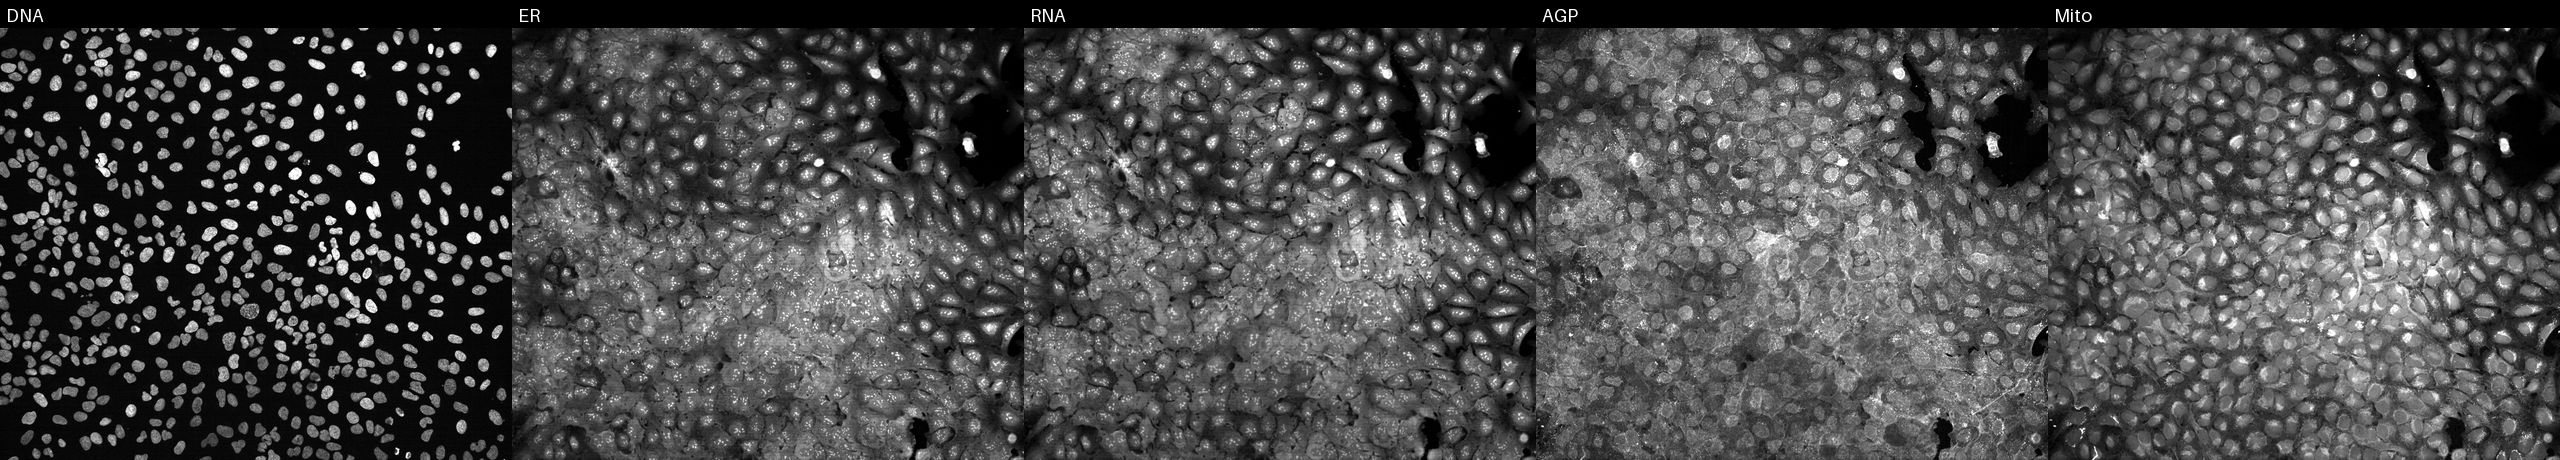
JUMP Cell Painting — CRISPR plate. U2OS cells exposed to DMSO alone as a negative control. Panels show, left to right, DNA, ER, RNA, AGP, and Mito. Source 13, plate CP-CC9-R1-01, well L02.